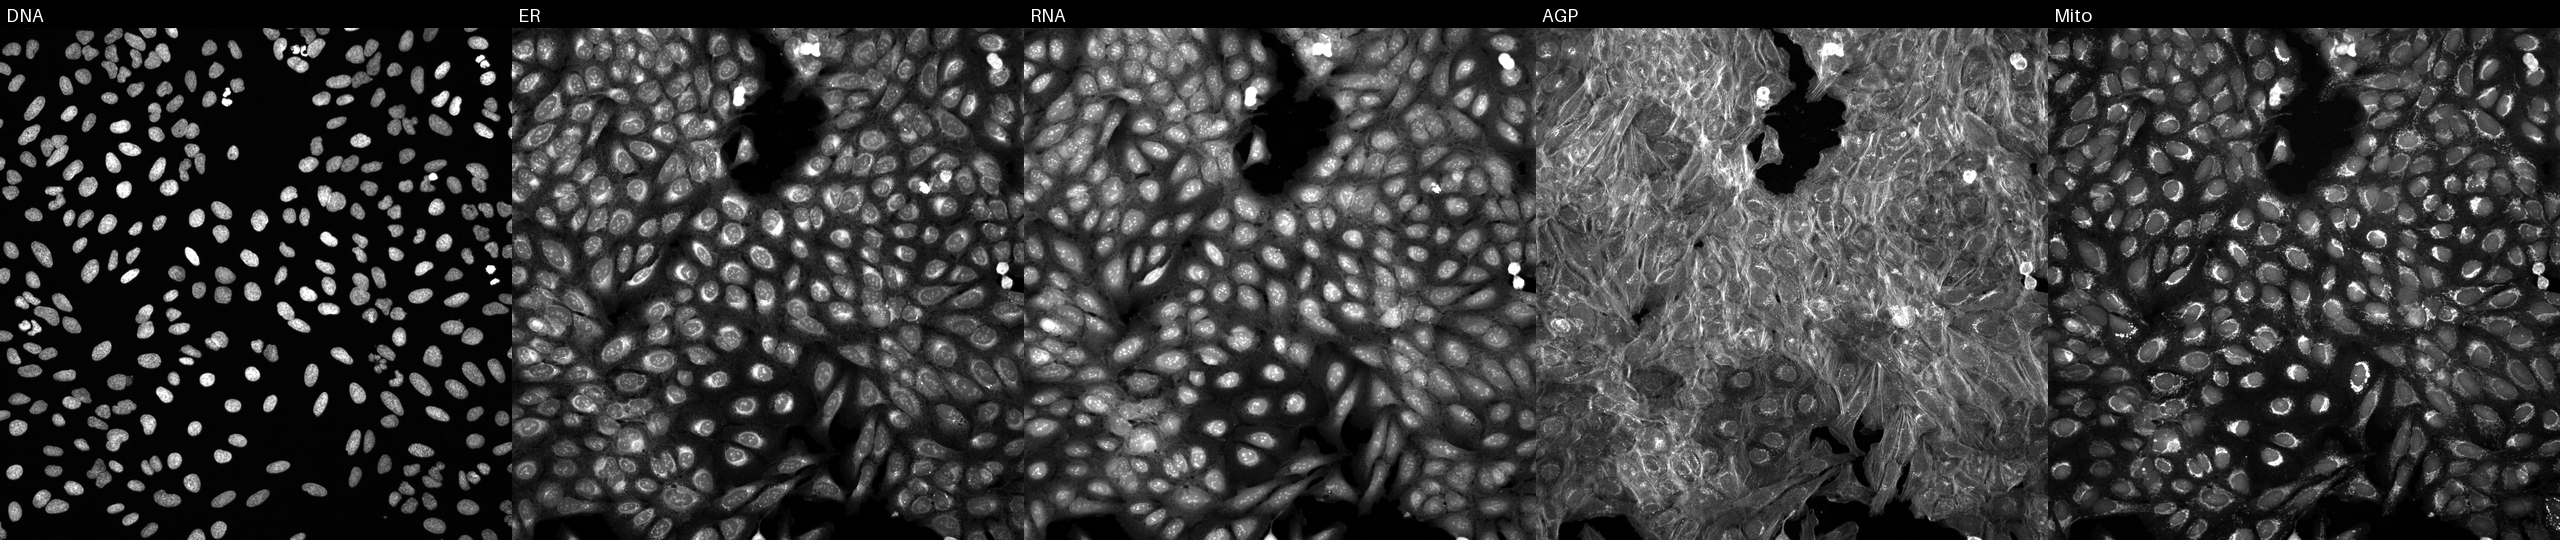
Panels show, left to right, DNA (nuclei); ER (endoplasmic reticulum); RNA (nucleoli and cytoplasmic RNA); AGP (actin cytoskeleton, Golgi, and plasma membrane); Mito (mitochondria). U2OS osteosarcoma cells exposed to a small-molecule compound (InChIKey QNQZWEGMKJBHEM-UHFFFAOYSA-N). Cell Painting assay, JUMP-CP dataset. Source 6, plate 110000294901, well E17.